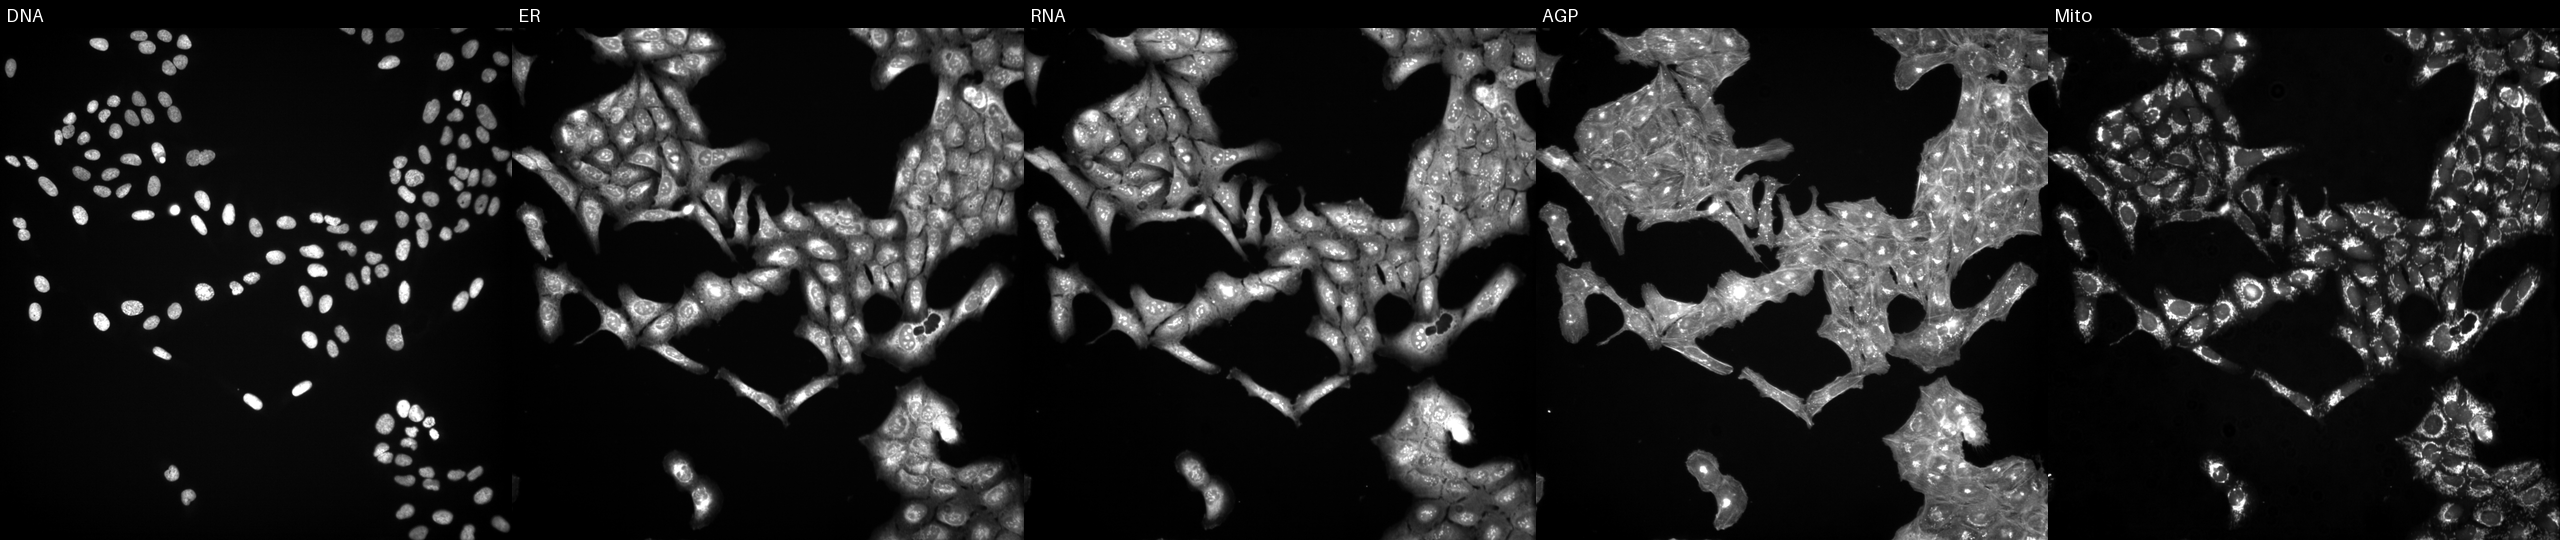
High-content fluorescence microscopy (Cell Painting). Cell line: U2OS. Perturbation: perturbed with a small-molecule compound (InChIKey RDOIQAHITMMDAJ-UHFFFAOYSA-N) (JUMP id JCP2022_077671). The five panels, left to right, show DNA, ER, RNA, AGP, and Mito.